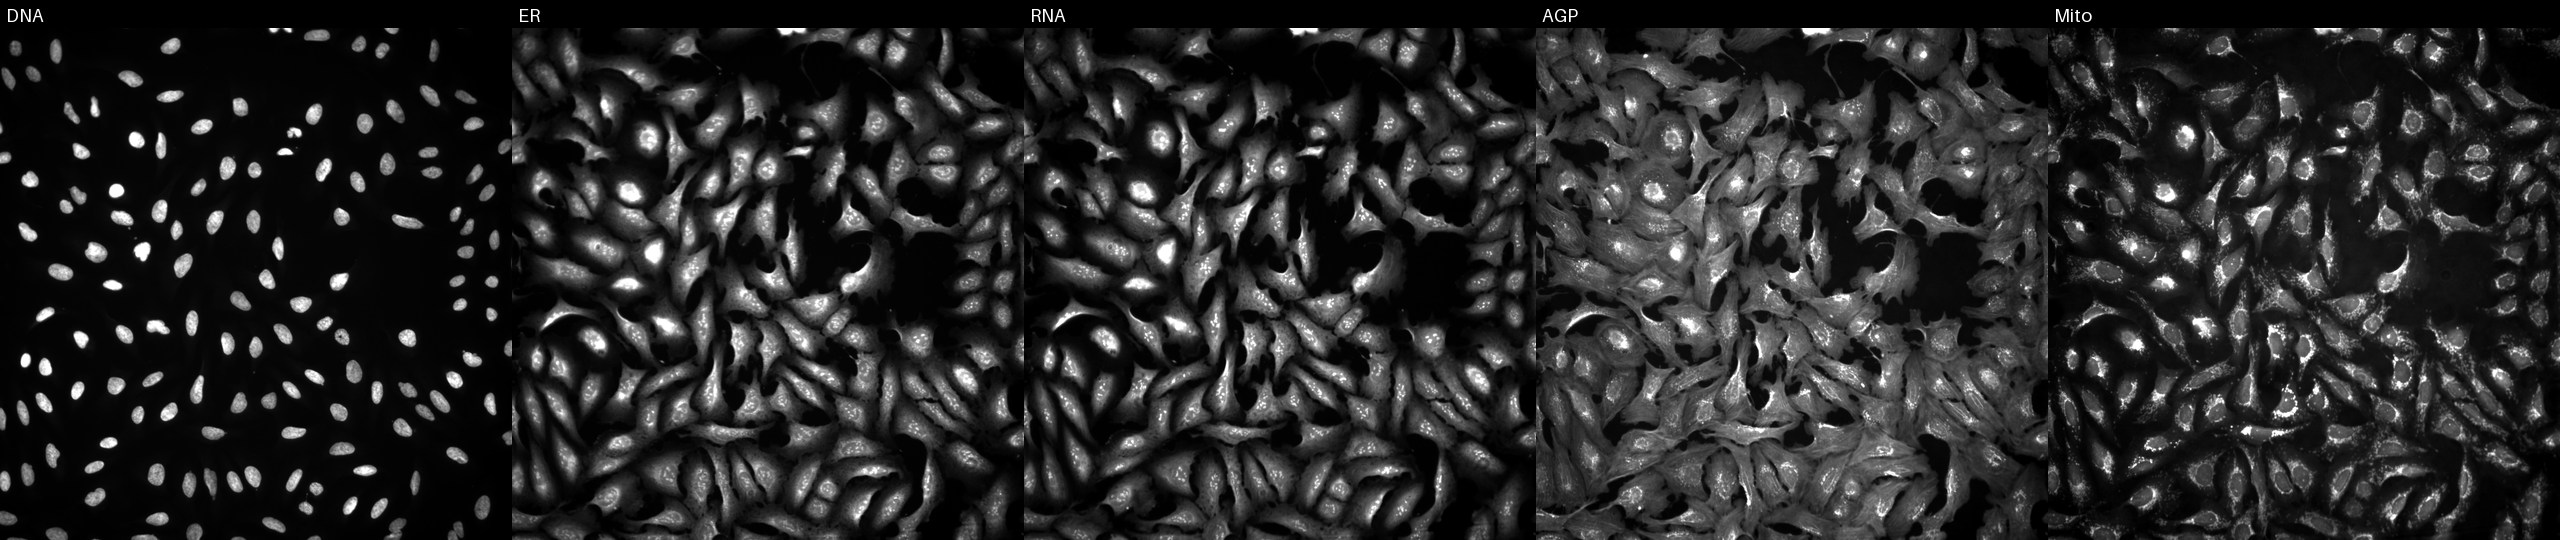
Channels (left→right): Hoechst 33342, concanavalin A, SYTO 14, phalloidin and WGA, MitoTracker. U2OS osteosarcoma cells transduced with an ORF construct for EPHA7. Cell Painting assay, JUMP-CP dataset. Source 4, plate BR00123945, well P02.